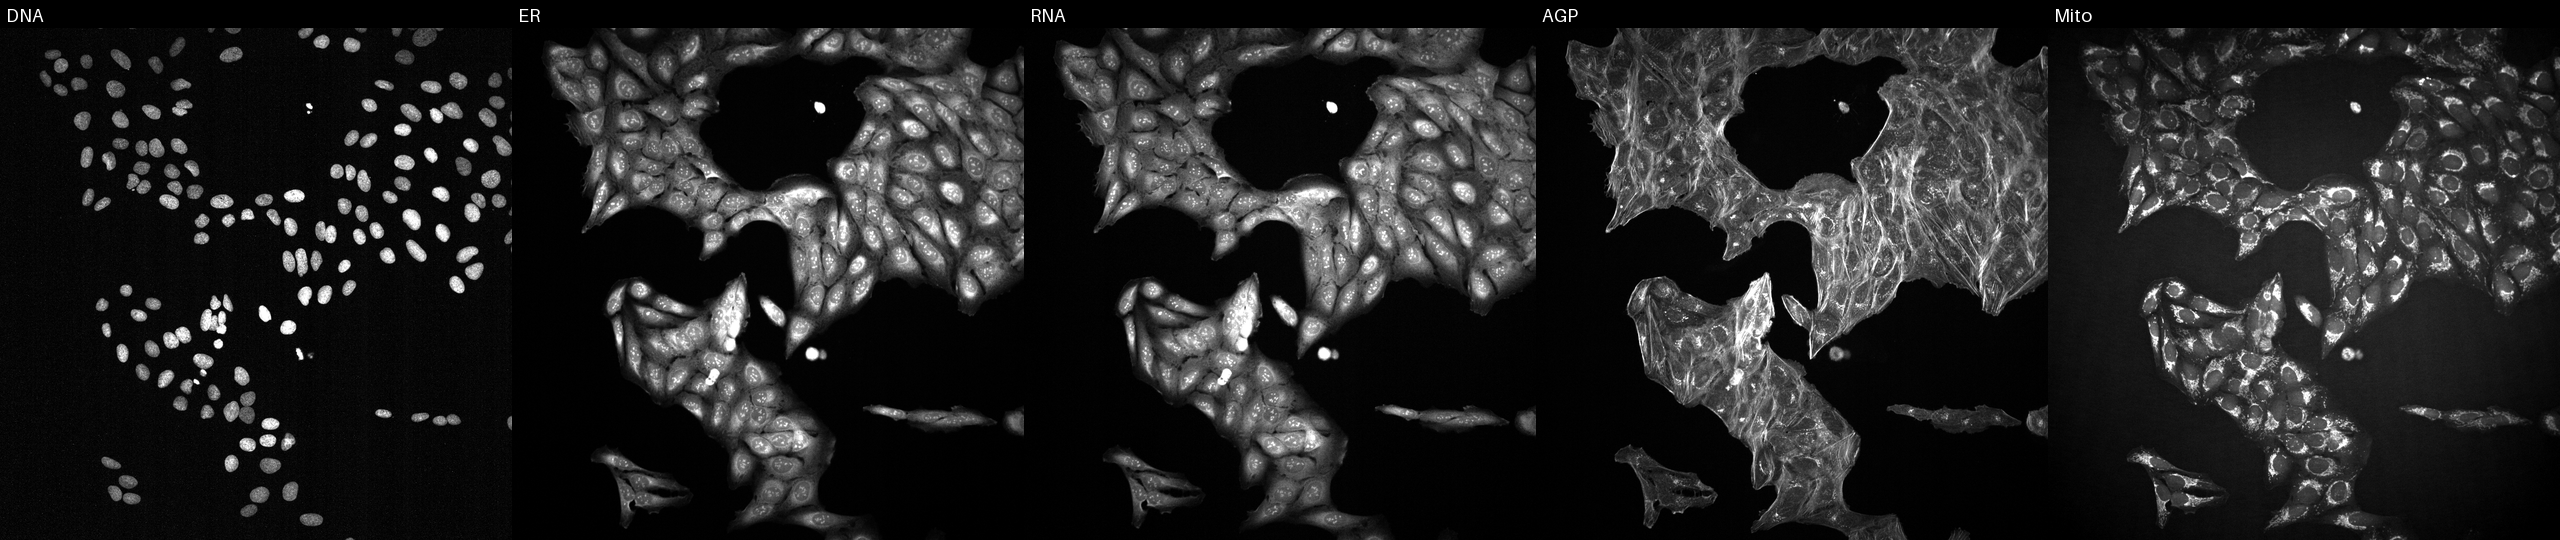
JUMP Cell Painting — TARGET2 plate. U2OS cells treated with a small-molecule compound. The five panels, left to right, show DNA (nuclei); ER (endoplasmic reticulum); RNA (nucleoli and cytoplasmic RNA); AGP (actin cytoskeleton, Golgi, and plasma membrane); Mito (mitochondria). Source 2, plate 1053599503, well F01.